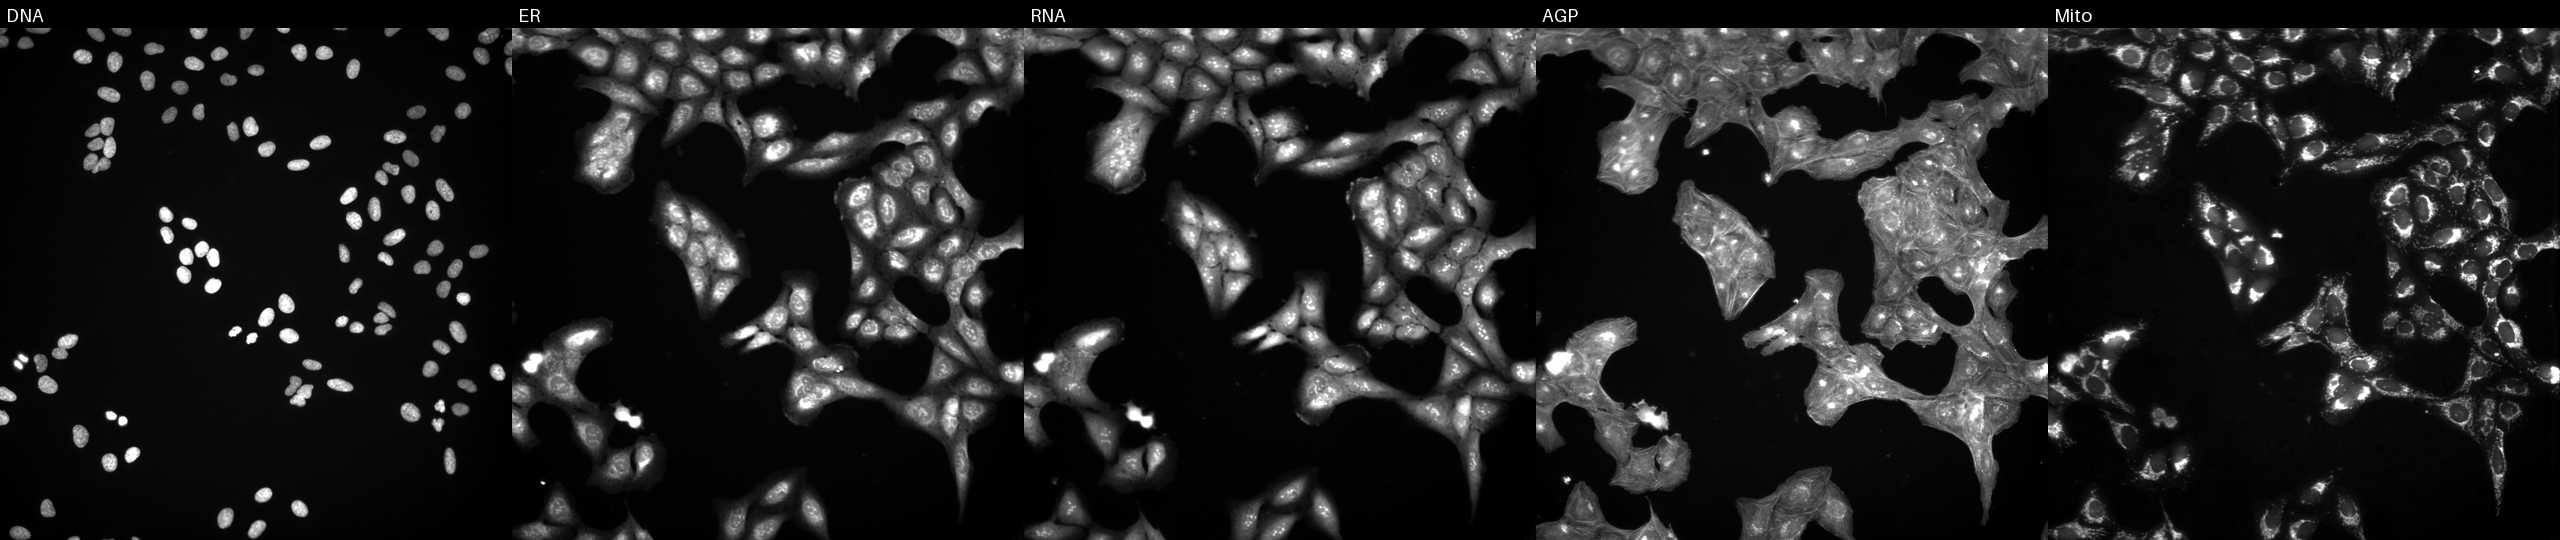
U2OS cells, Cell Painting assay, perturbed with a small-molecule compound (InChIKey NCEXYHBECQHGNR-UHFFFAOYSA-N). Panels show, left to right, DNA (nuclei); ER (endoplasmic reticulum); RNA (nucleoli and cytoplasmic RNA); AGP (actin cytoskeleton, Golgi, and plasma membrane); Mito (mitochondria). Each panel is percentile-stretched 16-bit fluorescence.